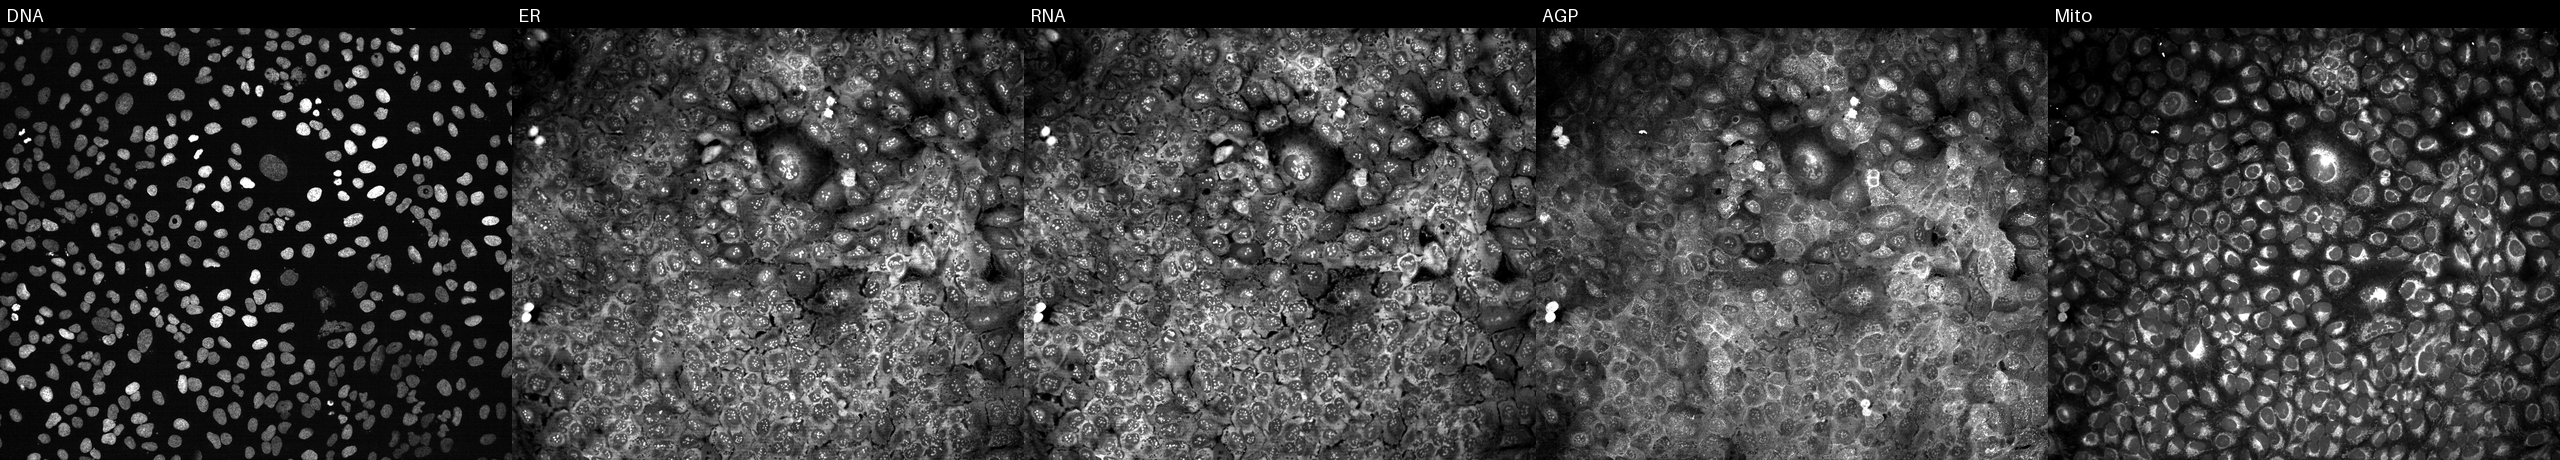
This image strip shows the five Cell Painting channels for a single field of U2OS cells CRISPR-edited to disrupt ITGA9 (JUMP id JCP2022_803492). Panels show, left to right, DNA (nuclei); ER (endoplasmic reticulum); RNA (nucleoli and cytoplasmic RNA); AGP (actin cytoskeleton, Golgi, and plasma membrane); Mito (mitochondria).